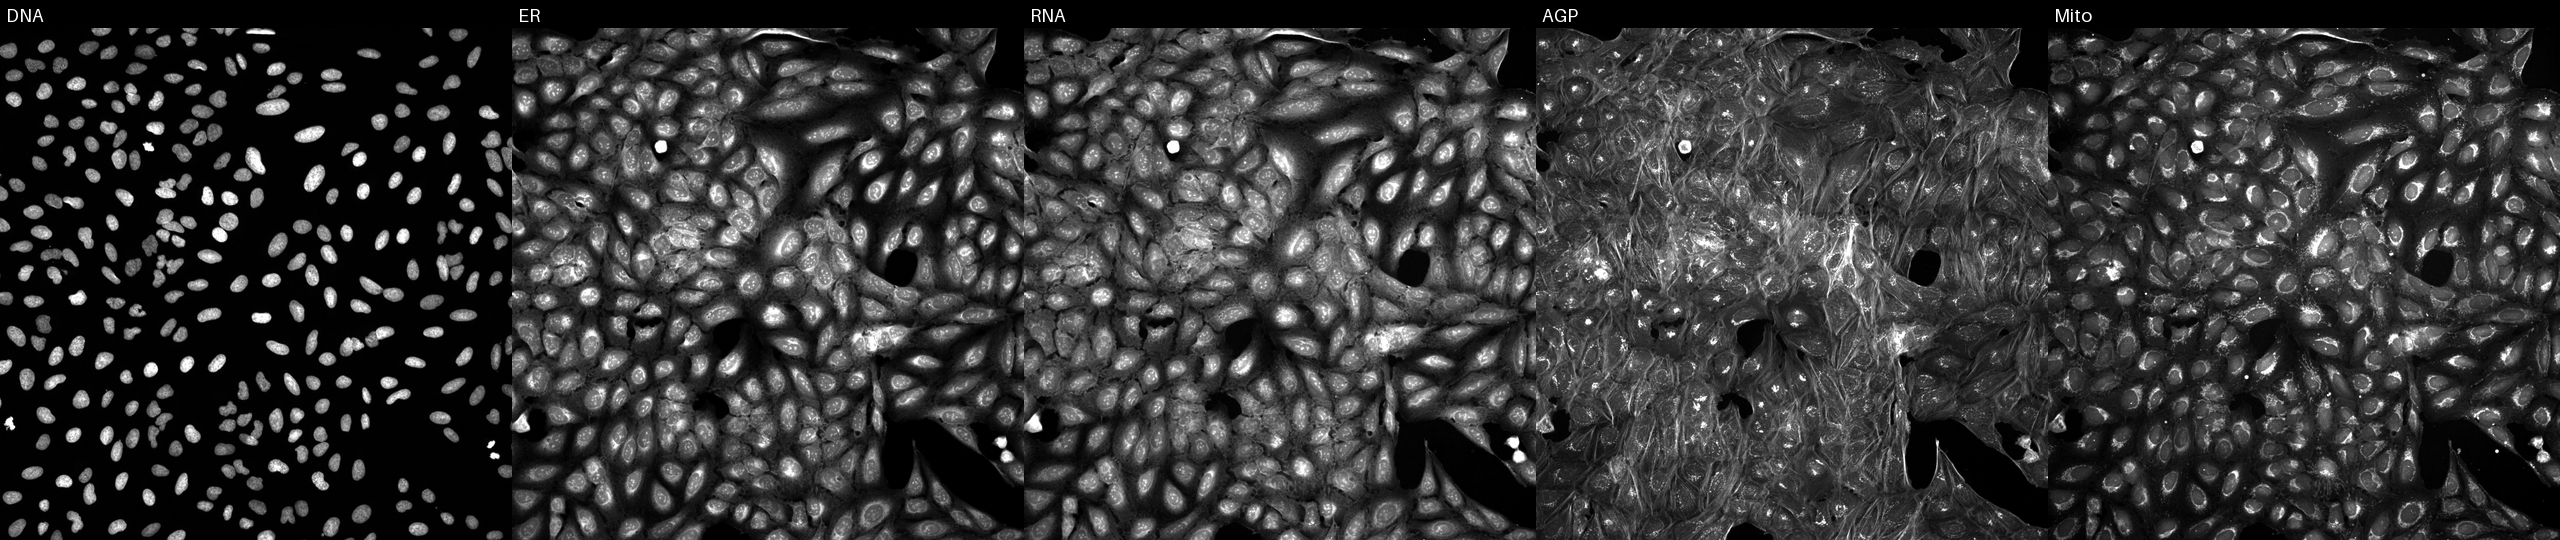
Panels show, left to right, Hoechst 33342, concanavalin A, SYTO 14, phalloidin and WGA, MitoTracker. U2OS osteosarcoma cells exposed to DMSO alone as a negative control. Cell Painting assay, JUMP-CP dataset.